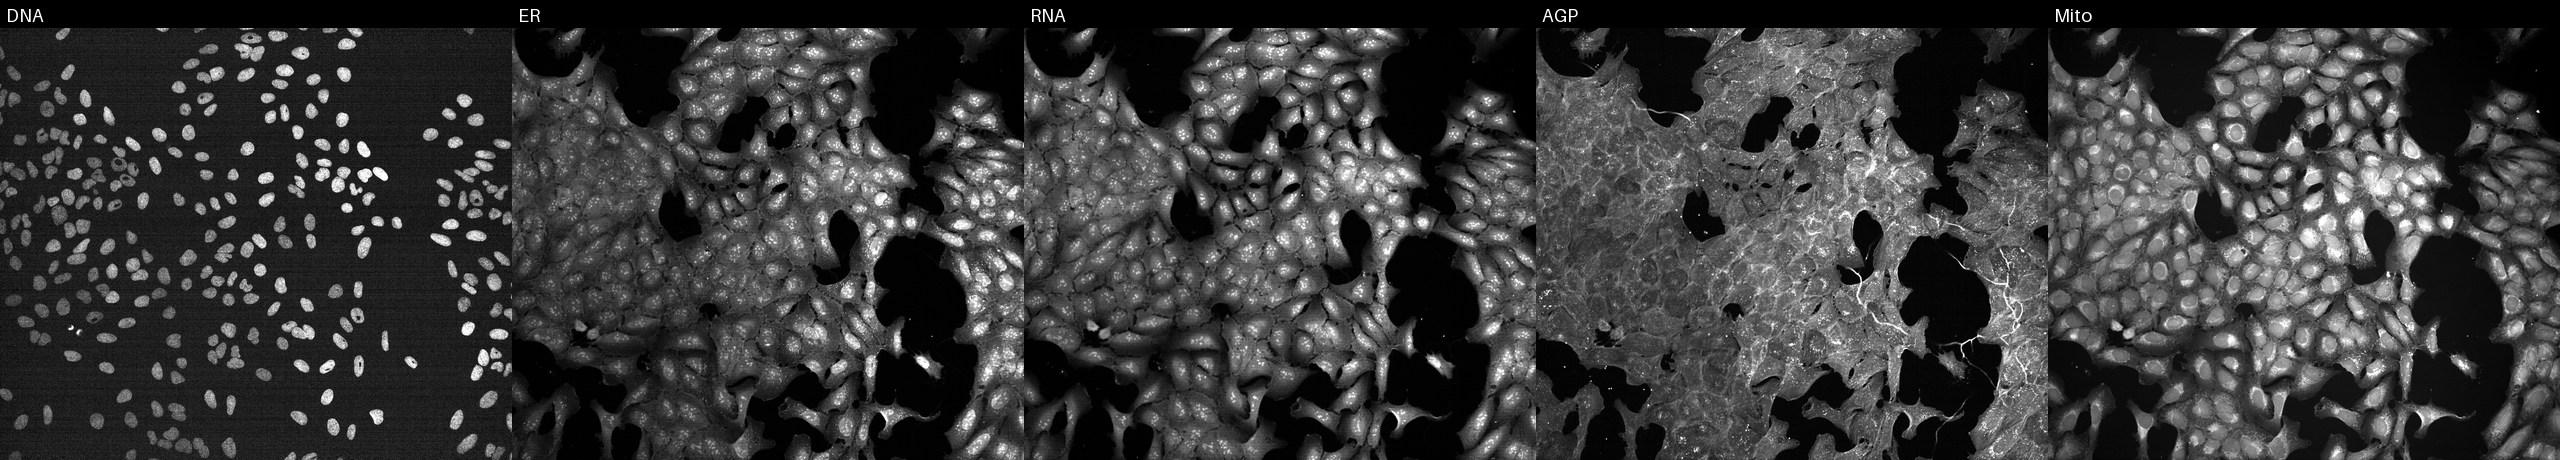
This image strip shows the five Cell Painting channels for a single field of U2OS cells exposed to a small-molecule compound (InChIKey OAVGBZOFDPFGPJ-UHFFFAOYSA-N). Panels show, left to right, DNA (nuclei); ER (endoplasmic reticulum); RNA (nucleoli and cytoplasmic RNA); AGP (actin cytoskeleton, Golgi, and plasma membrane); Mito (mitochondria).